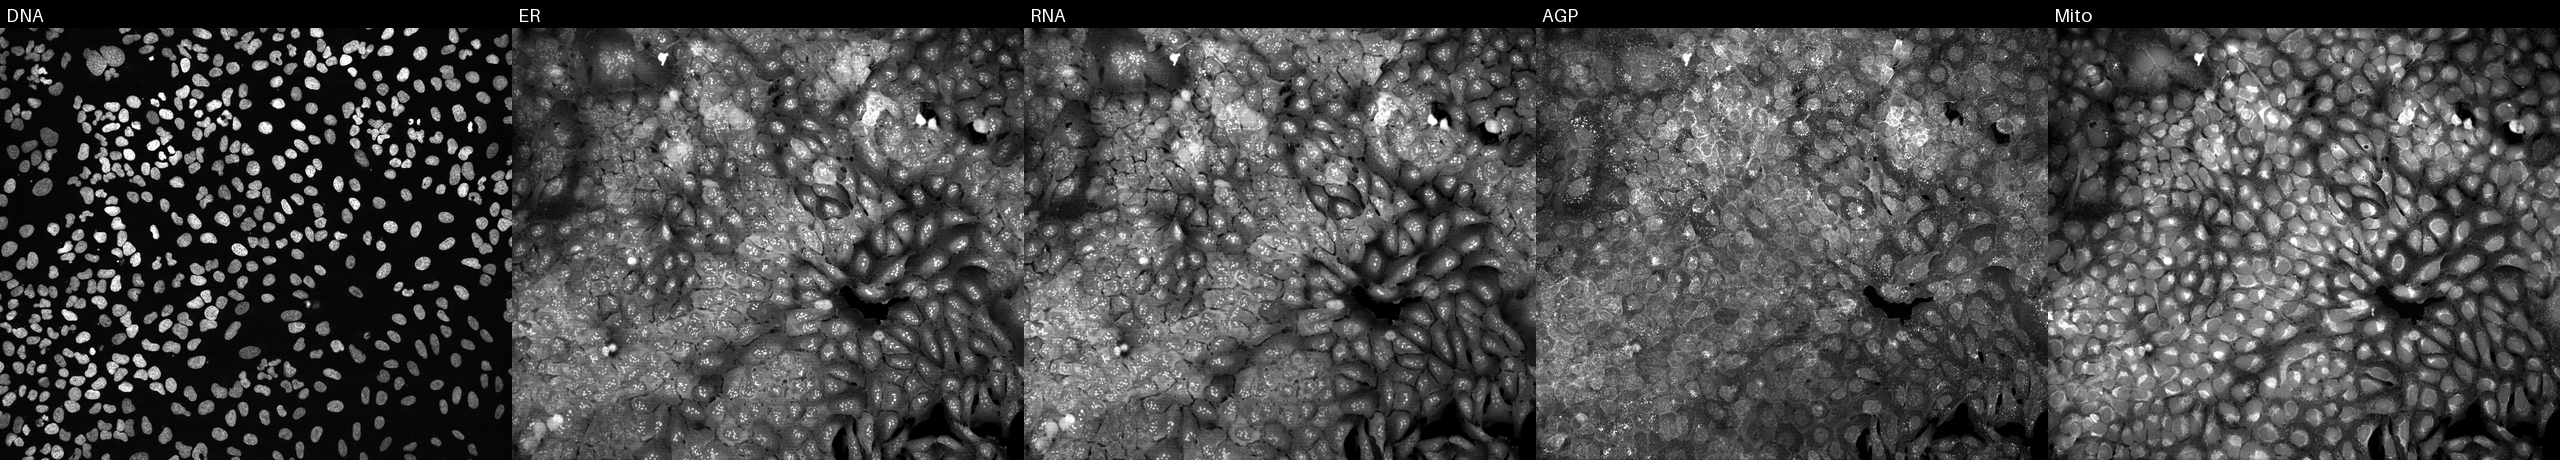
The five panels, left to right, show DNA (nuclei); ER (endoplasmic reticulum); RNA (nucleoli and cytoplasmic RNA); AGP (actin cytoskeleton, Golgi, and plasma membrane); Mito (mitochondria). U2OS osteosarcoma cells with SFRP2 knocked out by CRISPR. Cell Painting assay, JUMP-CP dataset.